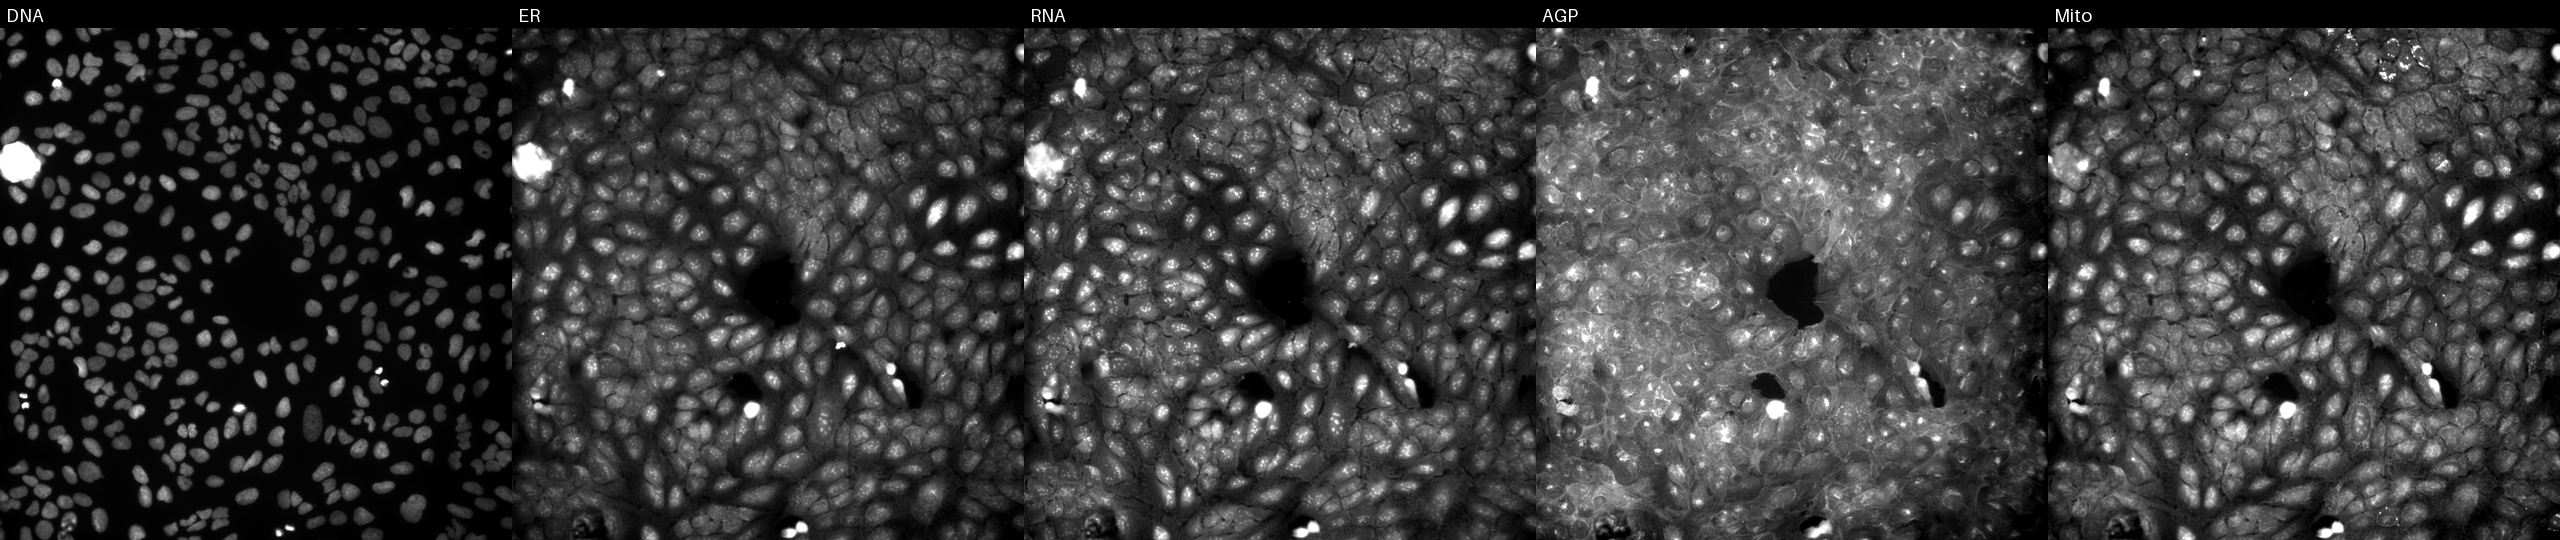
From left to right: Hoechst 33342, concanavalin A, SYTO 14, phalloidin and WGA, MitoTracker. U2OS osteosarcoma cells treated with a small-molecule compound (InChIKey VBJKAIDMUUDGFV-UHFFFAOYSA-N). Cell Painting assay, JUMP-CP dataset.